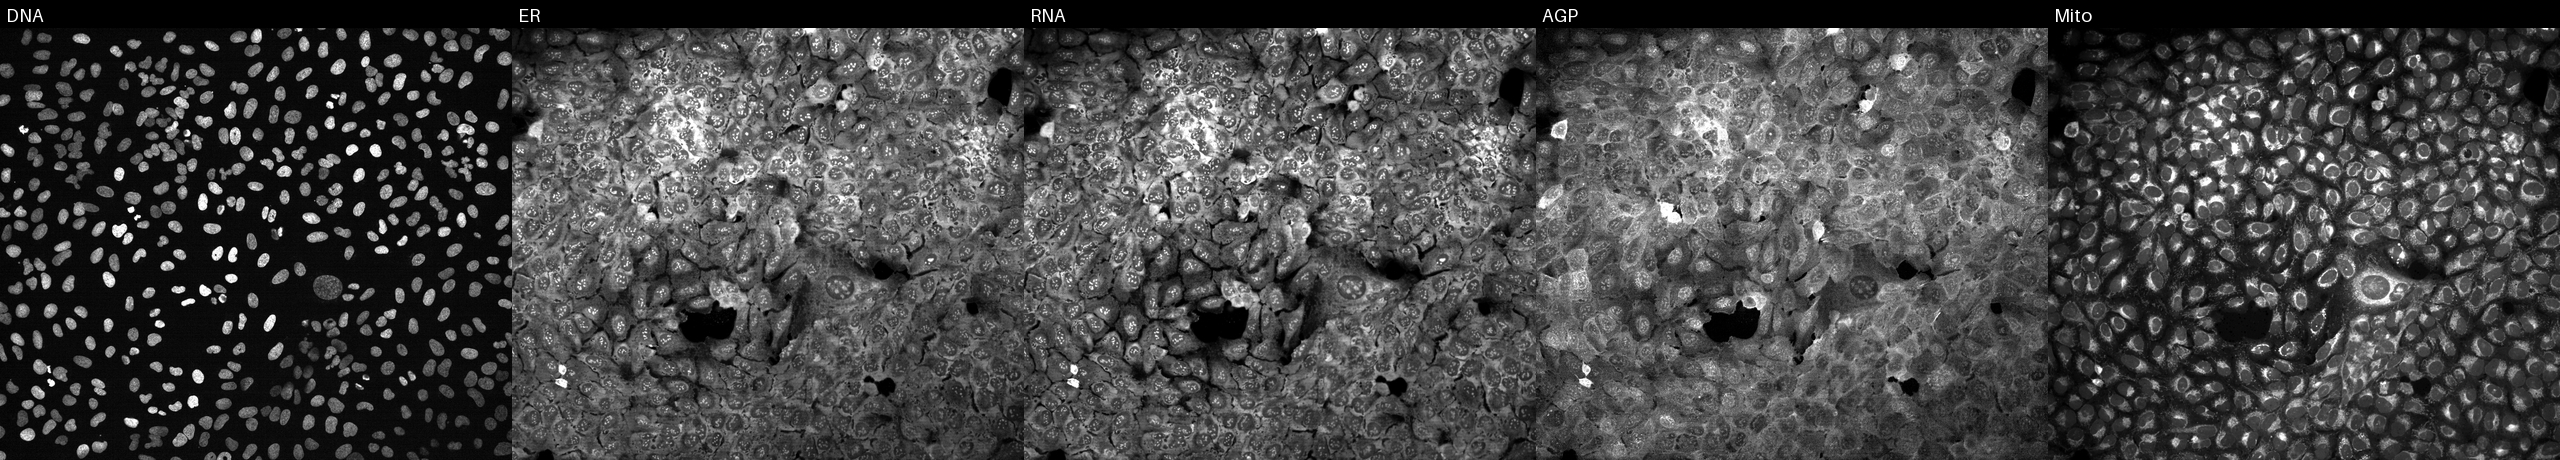
High-content fluorescence microscopy (Cell Painting). Cell line: U2OS. Perturbation: CRISPR-edited to disrupt ACER1 (JUMP id JCP2022_800104). Panels show, left to right, DNA (nuclei); ER (endoplasmic reticulum); RNA (nucleoli and cytoplasmic RNA); AGP (actin cytoskeleton, Golgi, and plasma membrane); Mito (mitochondria). Source 13, plate CP-CC9-R2-02, well N09.